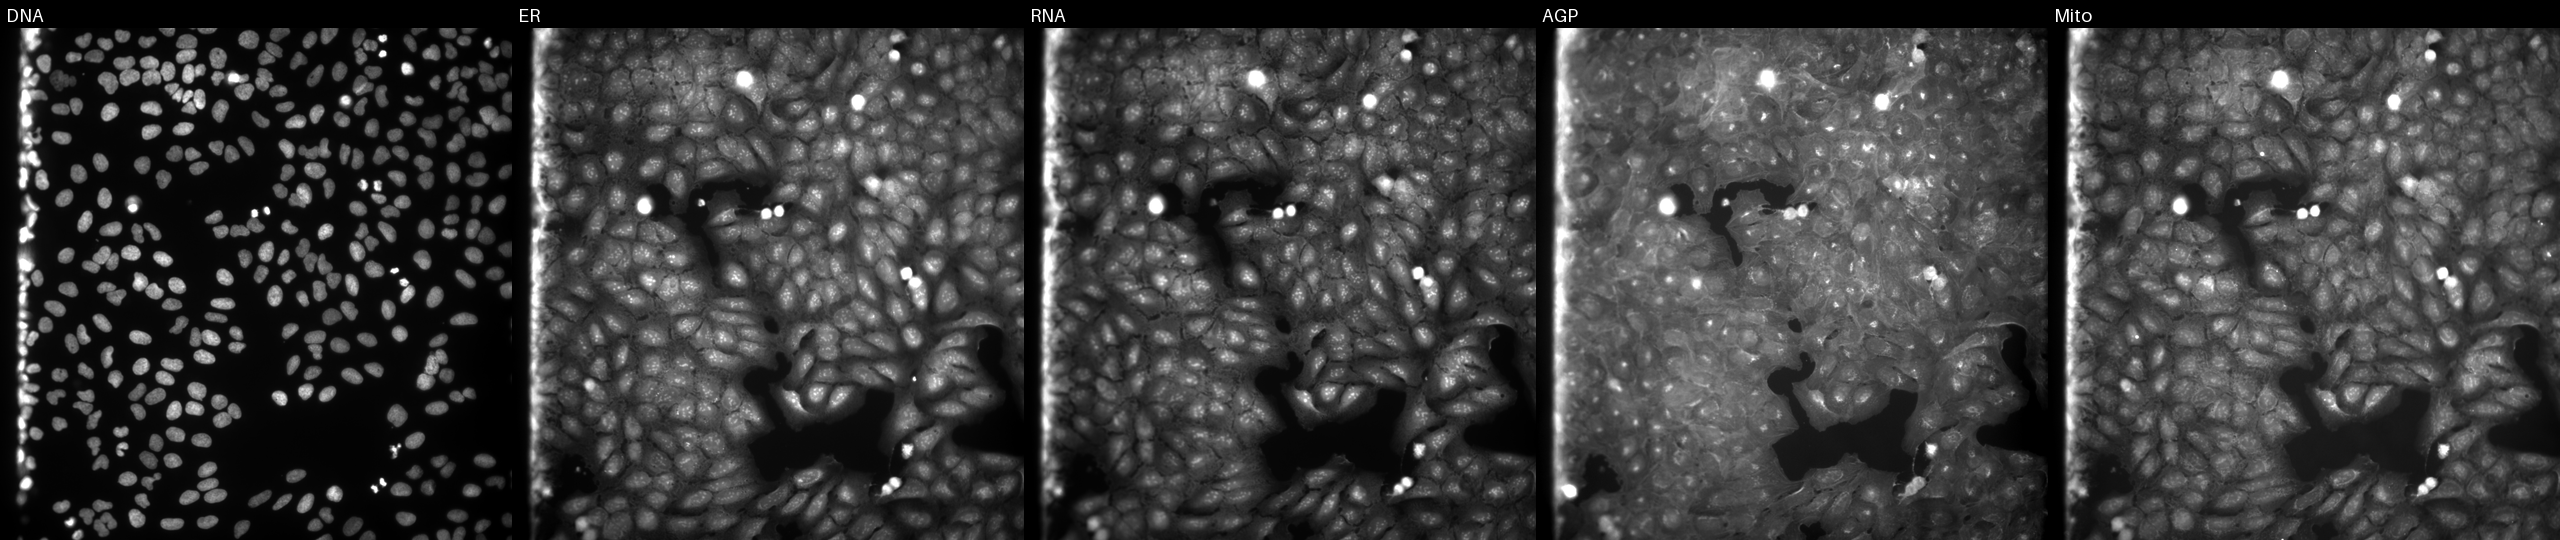
This image strip shows the five Cell Painting channels for a single field of U2OS cells perturbed with a small-molecule compound (InChIKey ISXGYQZVJVNFNR-UHFFFAOYSA-N). Panels show, left to right, DNA, ER, RNA, AGP, and Mito. Source 9, plate GR00003381, well K03.